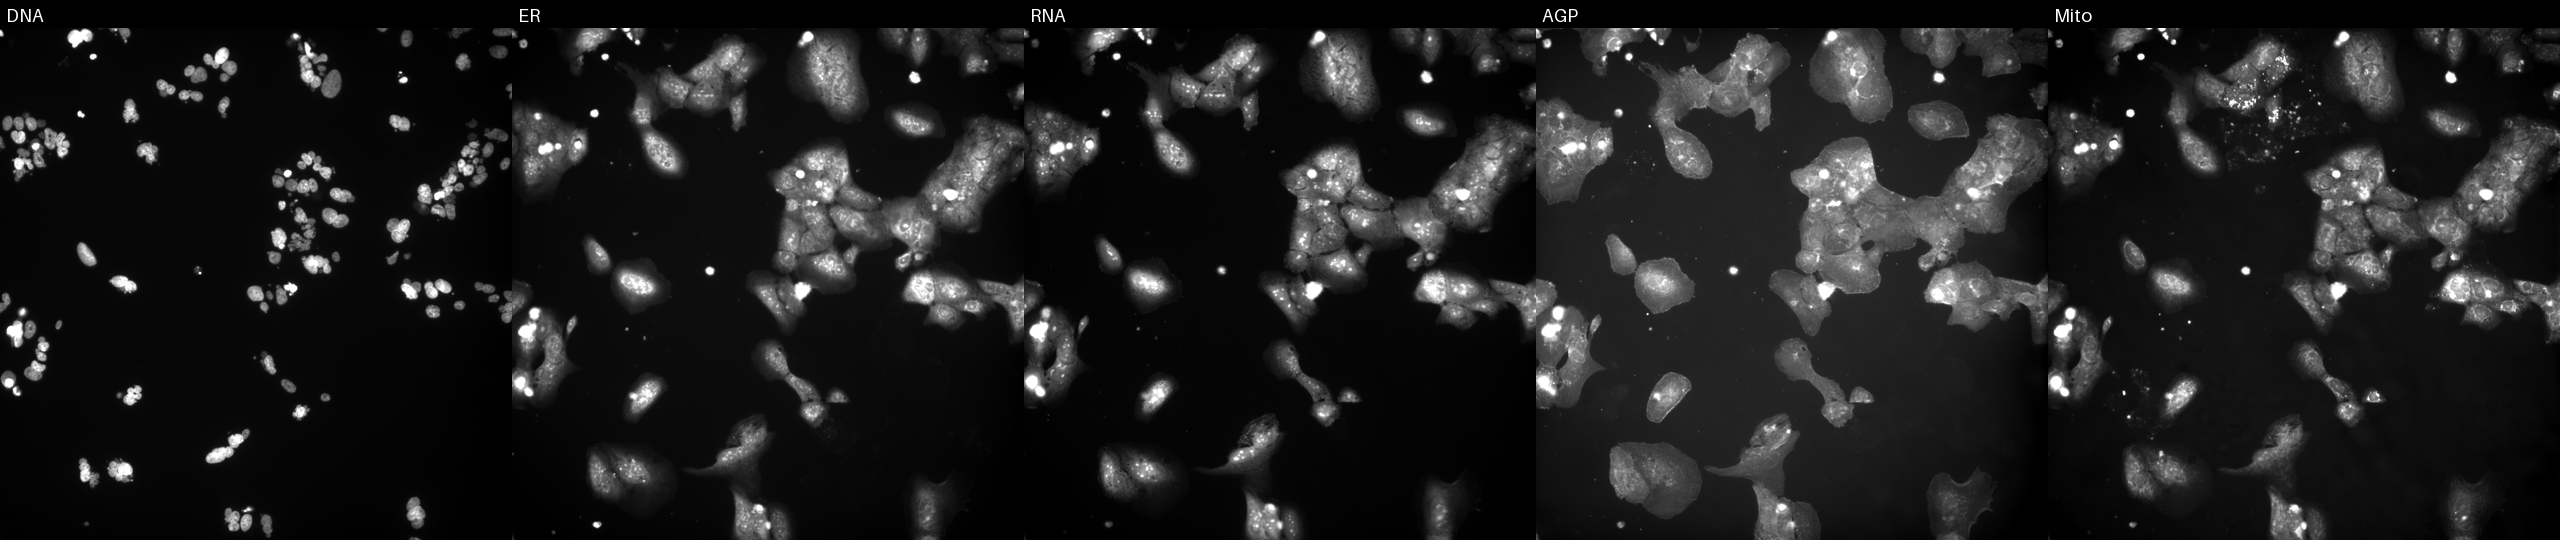
The five panels, left to right, show DNA (nuclei); ER (endoplasmic reticulum); RNA (nucleoli and cytoplasmic RNA); AGP (actin cytoskeleton, Golgi, and plasma membrane); Mito (mitochondria). U2OS osteosarcoma cells exposed to a small-molecule compound [SMILES: C=CCn1c(SCc2ccccc2Cl)nc2c1c(=O)[nH]c(=O)n2C] (JUMP id JCP2022_095263). Cell Painting assay, JUMP-CP dataset. Source 9, plate GR00003381, well E33.